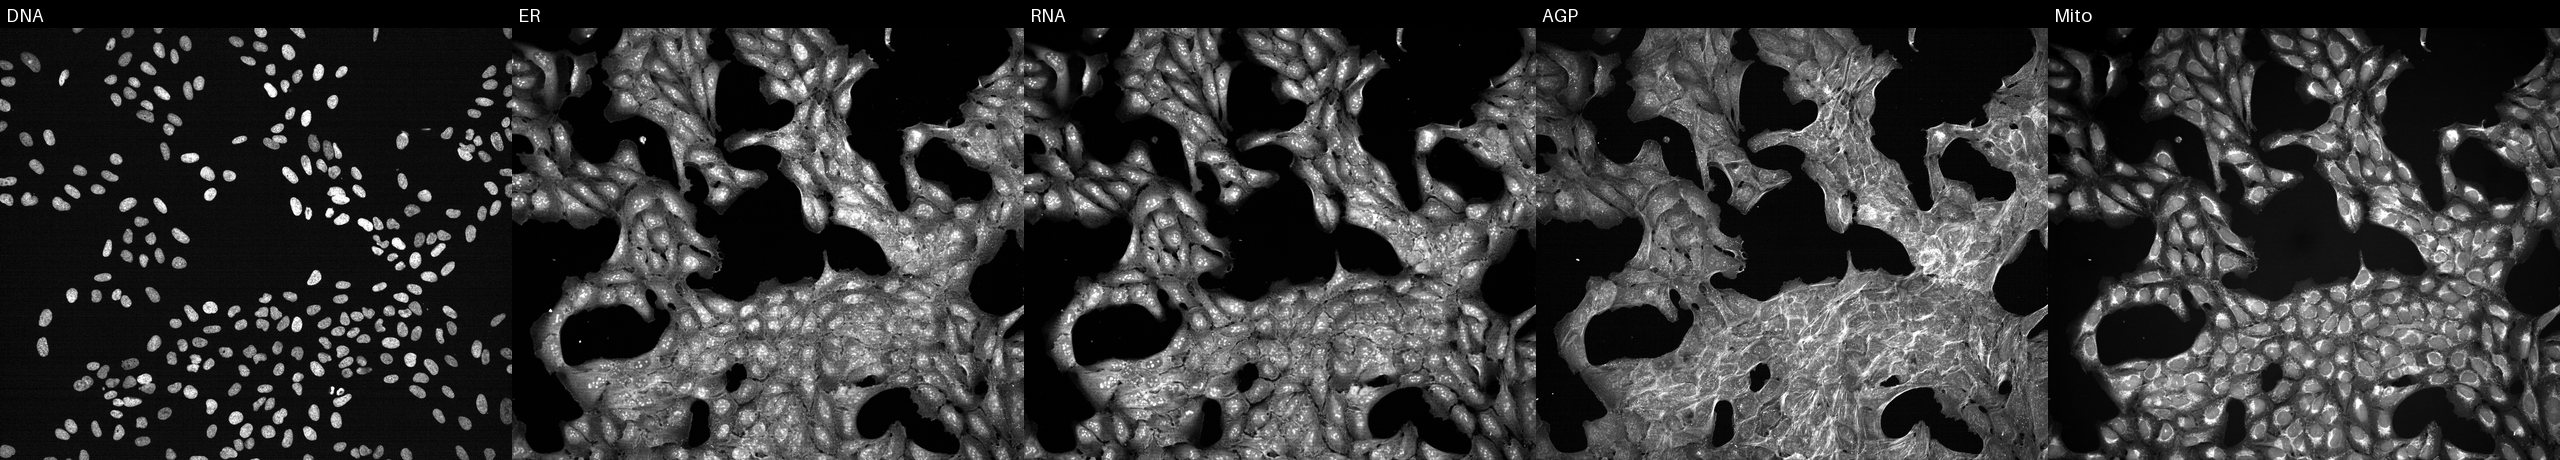
U2OS cells, Cell Painting assay, exposed to a small-molecule compound (InChIKey JZFPYUNJRRFVQU-UHFFFAOYSA-N) (JUMP id JCP2022_043099). Panels show, left to right, DNA (nuclei); ER (endoplasmic reticulum); RNA (nucleoli and cytoplasmic RNA); AGP (actin cytoskeleton, Golgi, and plasma membrane); Mito (mitochondria). Each panel is percentile-stretched 16-bit fluorescence.